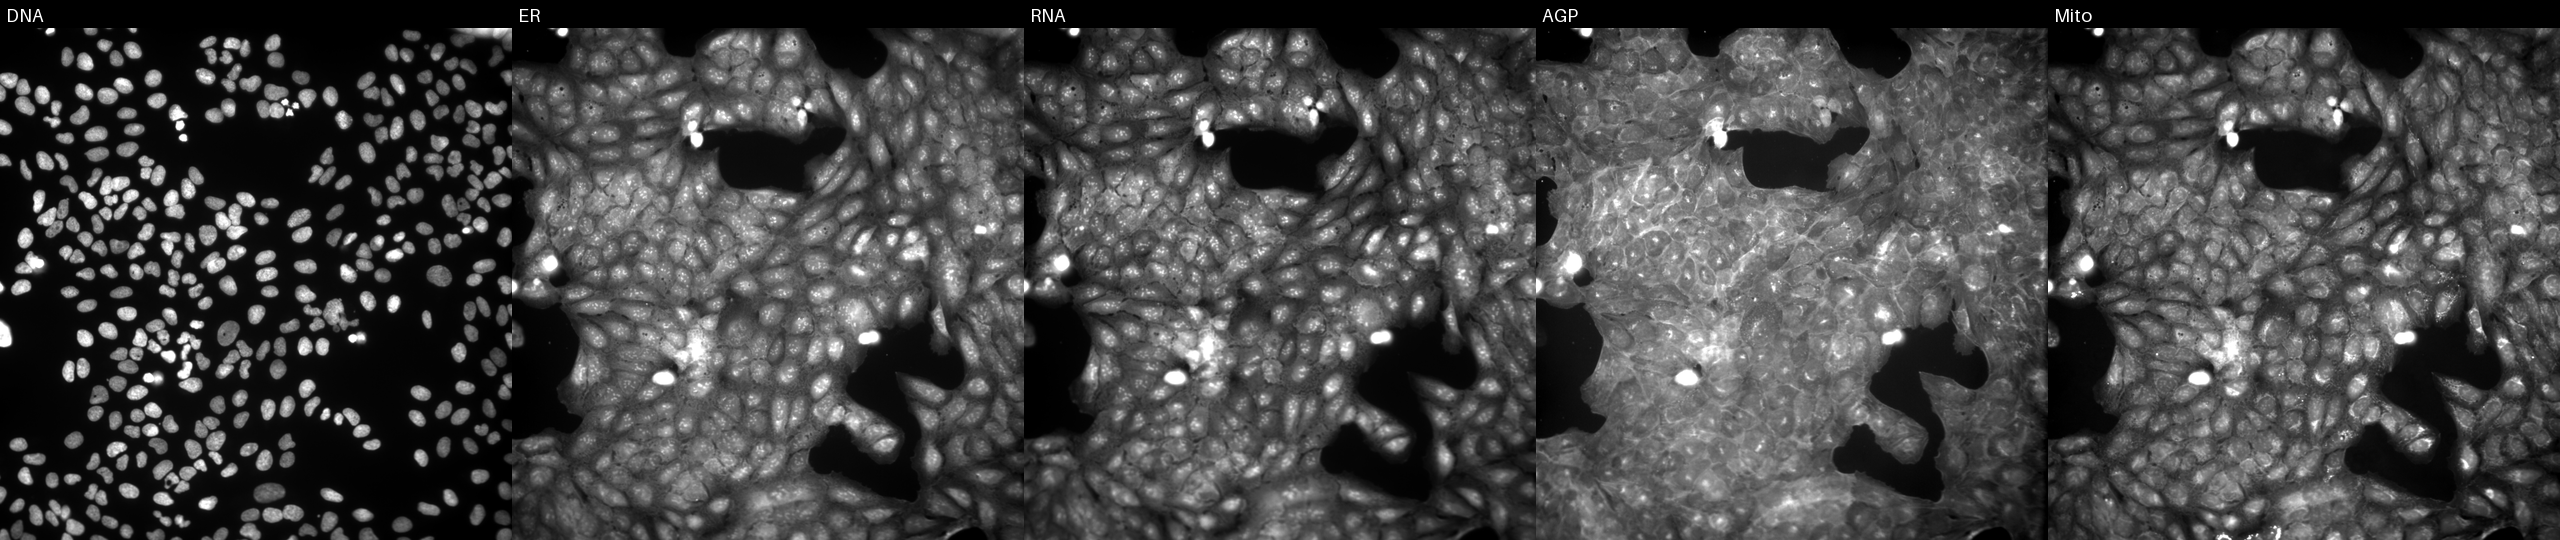
Five-channel Cell Painting image of U2OS cells exposed to a small-molecule compound (InChIKey OABSOCGJVXDRKG-UHFFFAOYSA-N) (JUMP id JCP2022_062475). From left to right: DNA (nuclei); ER (endoplasmic reticulum); RNA (nucleoli and cytoplasmic RNA); AGP (actin cytoskeleton, Golgi, and plasma membrane); Mito (mitochondria).